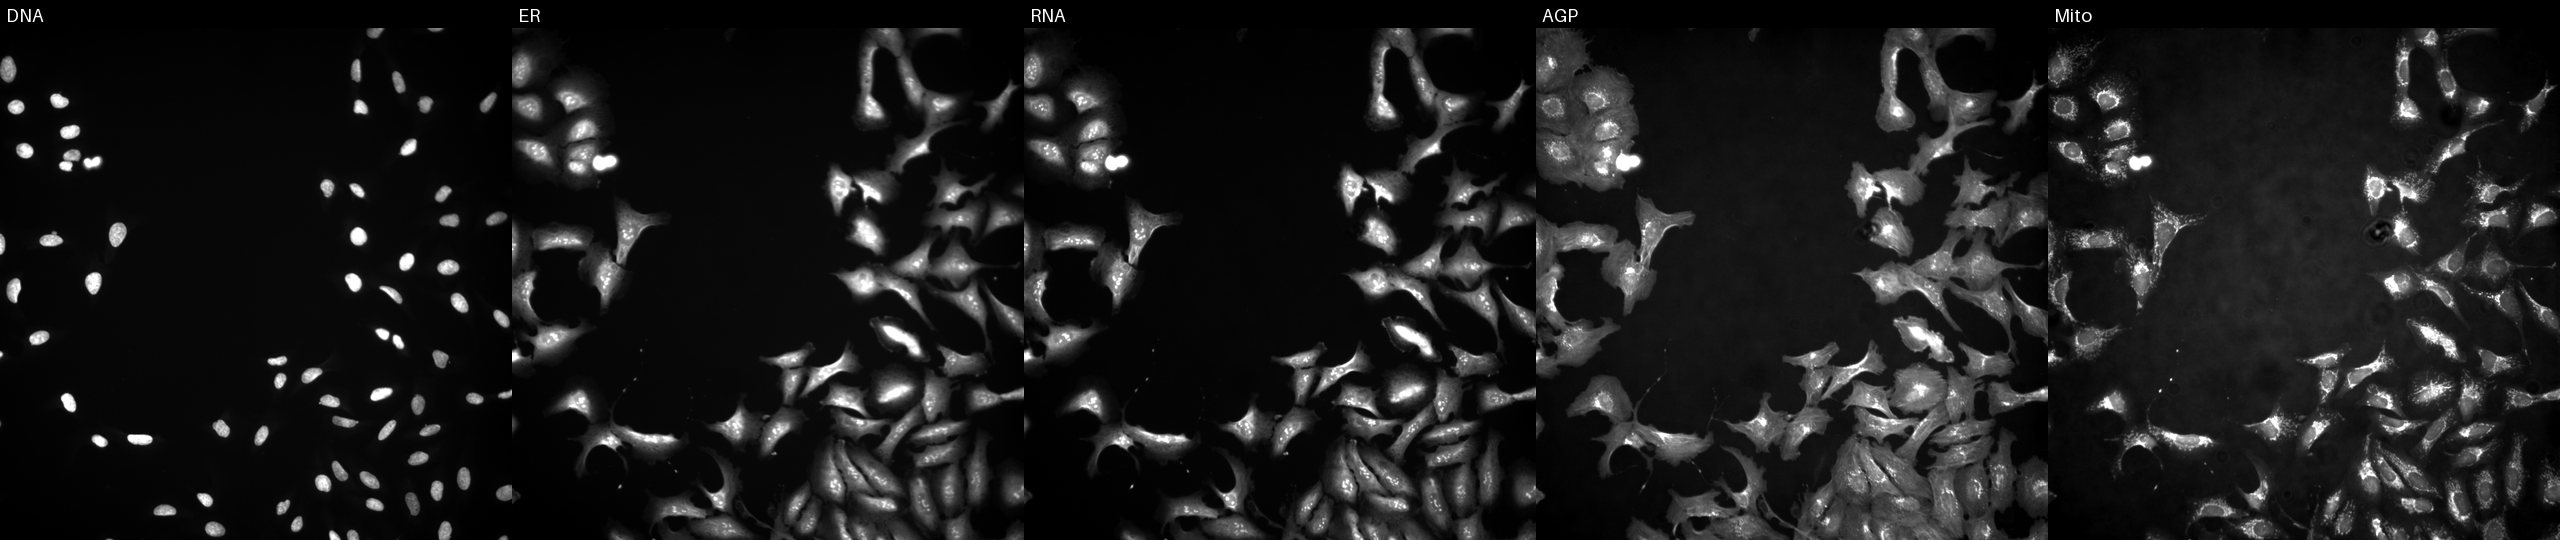
Five-channel Cell Painting image of U2OS cells expressing eGFP (ORF positive control) (JUMP id JCP2022_915132). The five panels, left to right, show DNA, ER, RNA, AGP, and Mito. Source 4, plate BR00117035, well P17.